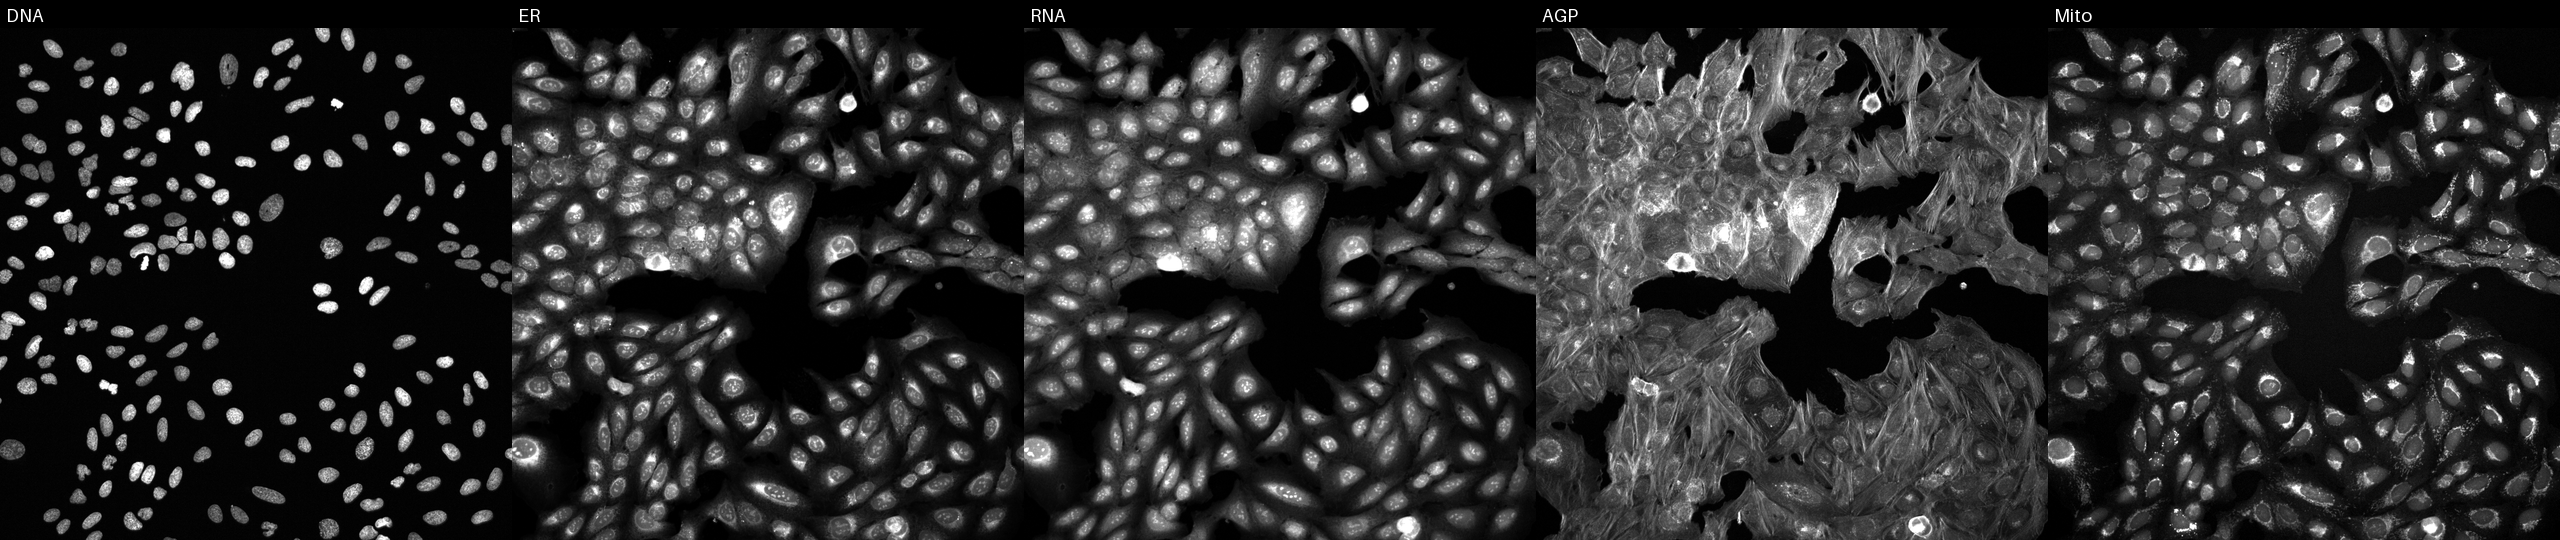
Five-channel Cell Painting image of U2OS cells exposed to a small-molecule compound (InChIKey WATNXVHKRRTUFK-UHFFFAOYSA-N) [SMILES: CCCC(CCC)C(=O)NCc1ccc2c(cnn2-c2ccccc2OC)c1]. The five panels, left to right, show DNA, ER, RNA, AGP, and Mito.